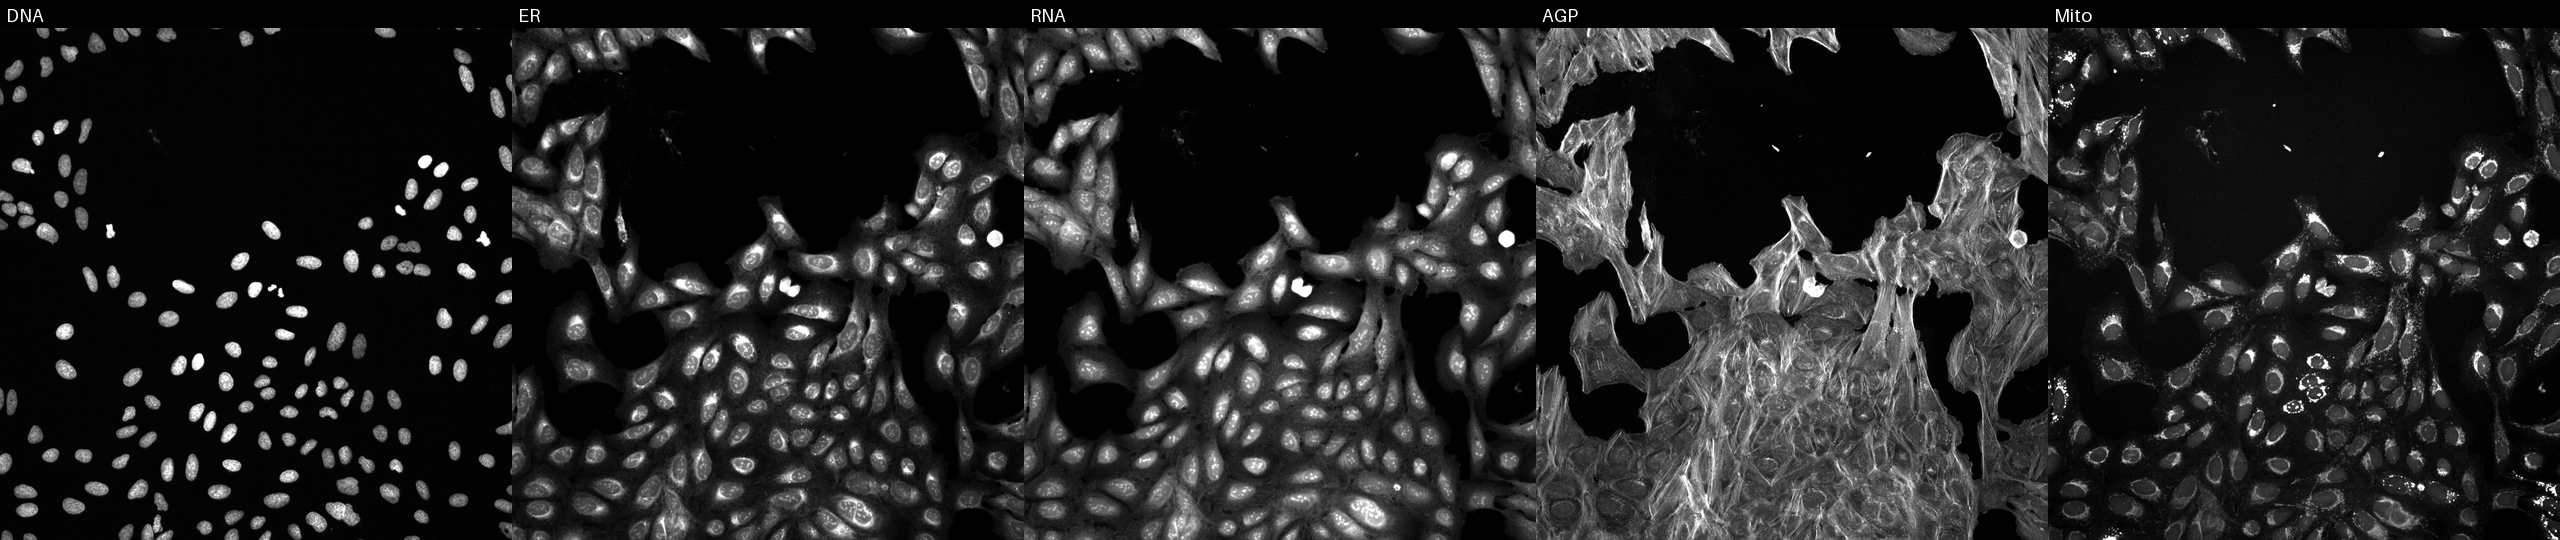
U2OS cells, Cell Painting assay, perturbed with a small-molecule compound (InChIKey LMEKQMALGUDUQG-UHFFFAOYSA-N). Channels (left→right): DNA, ER, RNA, AGP, and Mito. Each panel is percentile-stretched 16-bit fluorescence. Source 6, plate 110000293081, well I08.